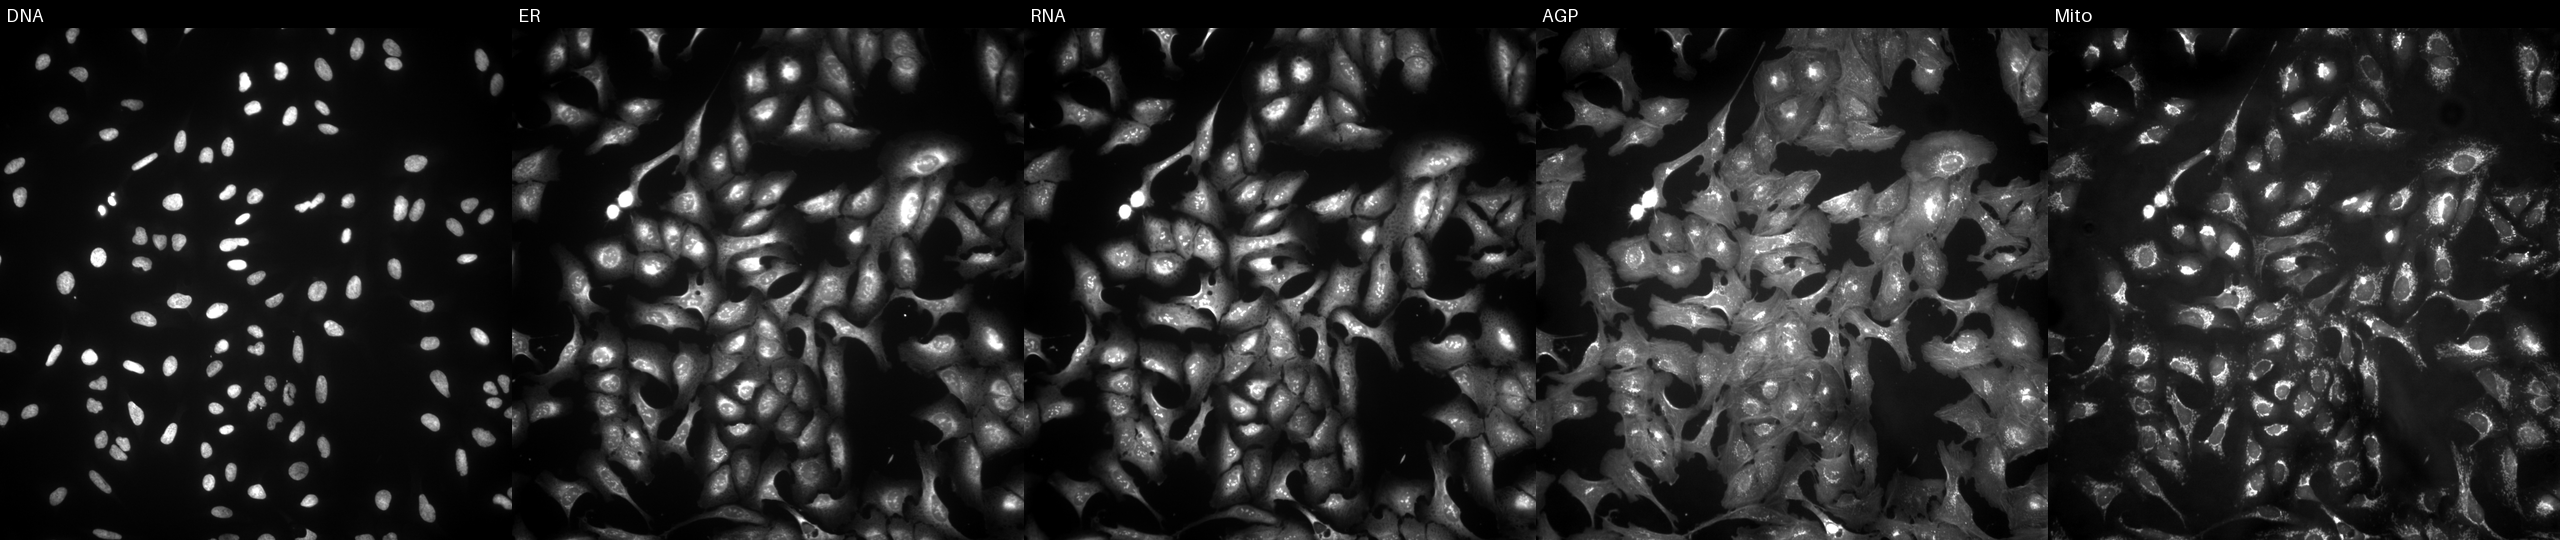
JUMP Cell Painting — ORF plate. U2OS cells with GPR37 overexpressed (ORF). Channels (left→right): Hoechst 33342, concanavalin A, SYTO 14, phalloidin and WGA, MitoTracker.